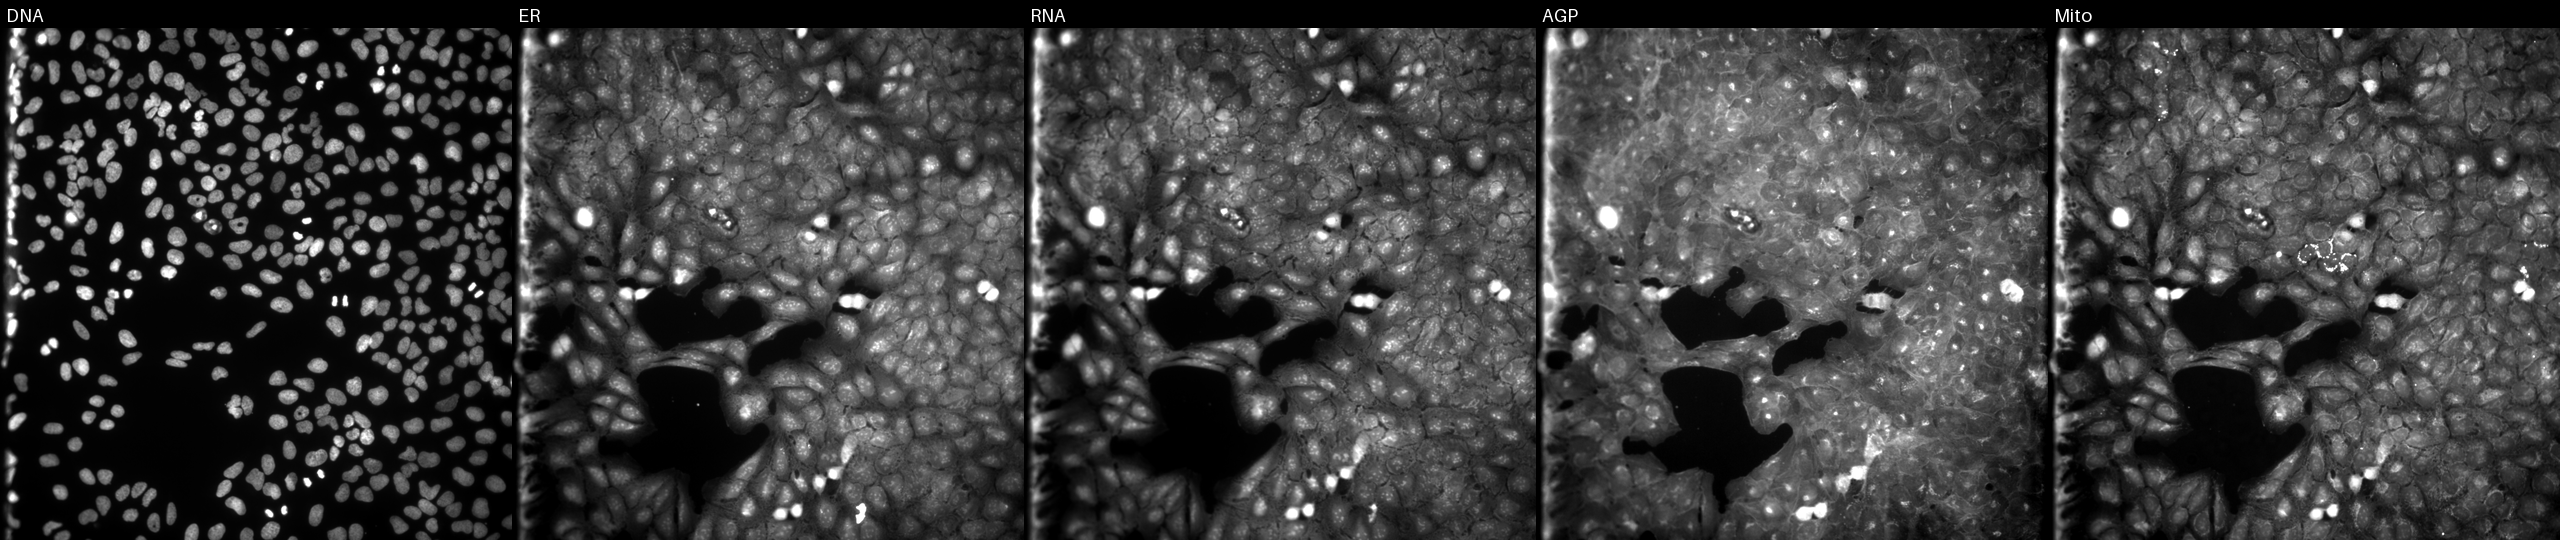
JUMP Cell Painting — COMPOUND plate. U2OS cells treated with a small-molecule compound (InChIKey PZXYILUXRGTFGD-UHFFFAOYSA-N) (JUMP id JCP2022_072064). Panels show, left to right, DNA, ER, RNA, AGP, and Mito.